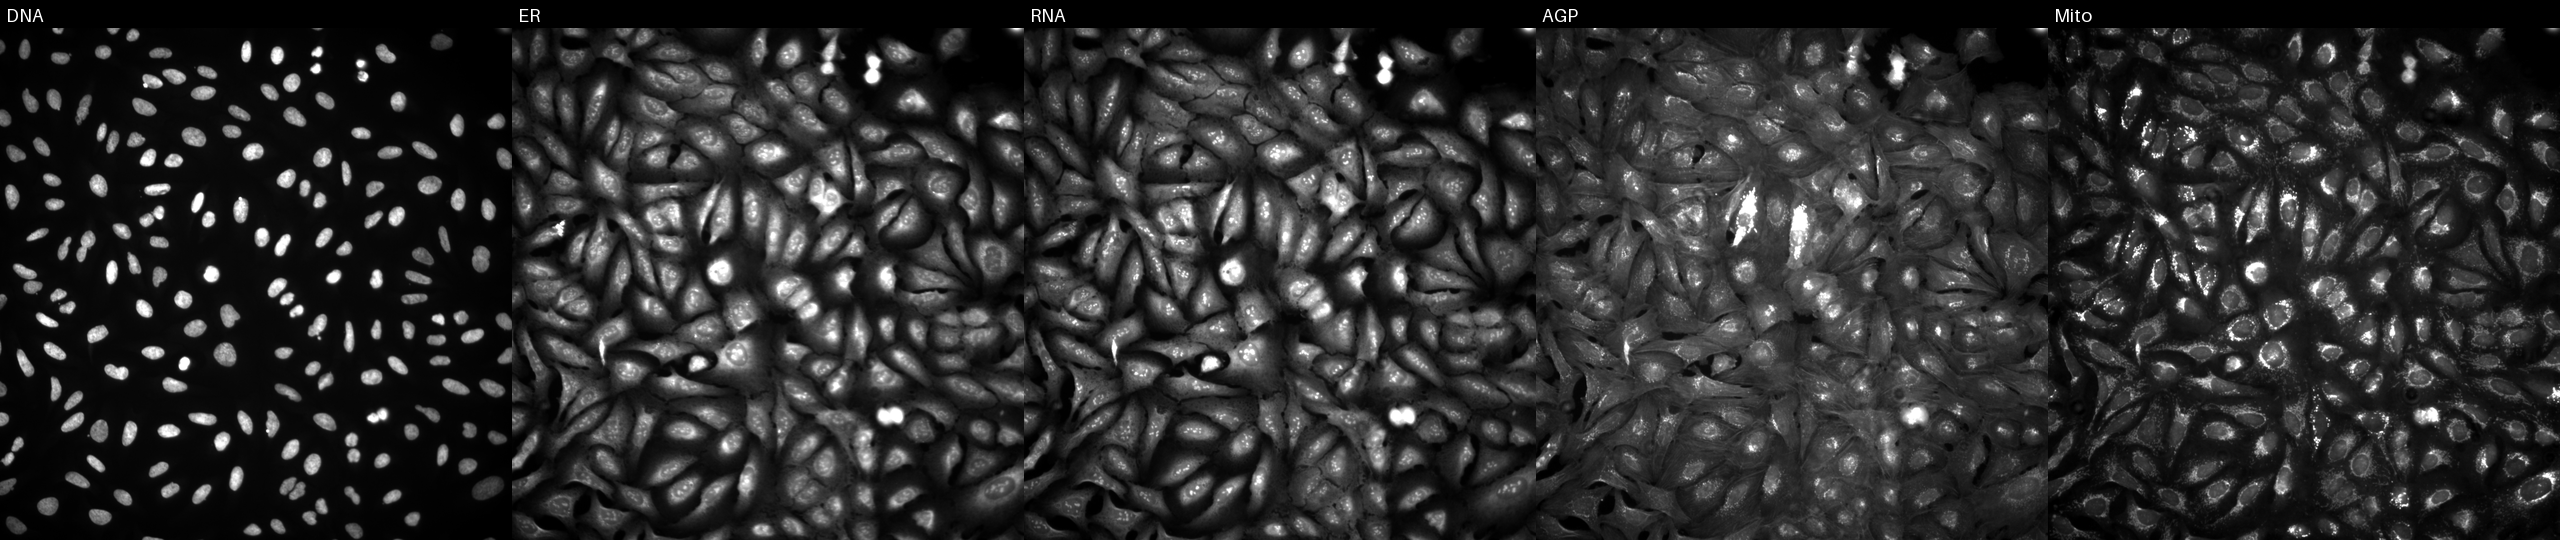
Five-channel Cell Painting image of U2OS cells overexpressing SIRT3 via ORF transduction. Channels (left→right): Hoechst 33342, concanavalin A, SYTO 14, phalloidin and WGA, MitoTracker.